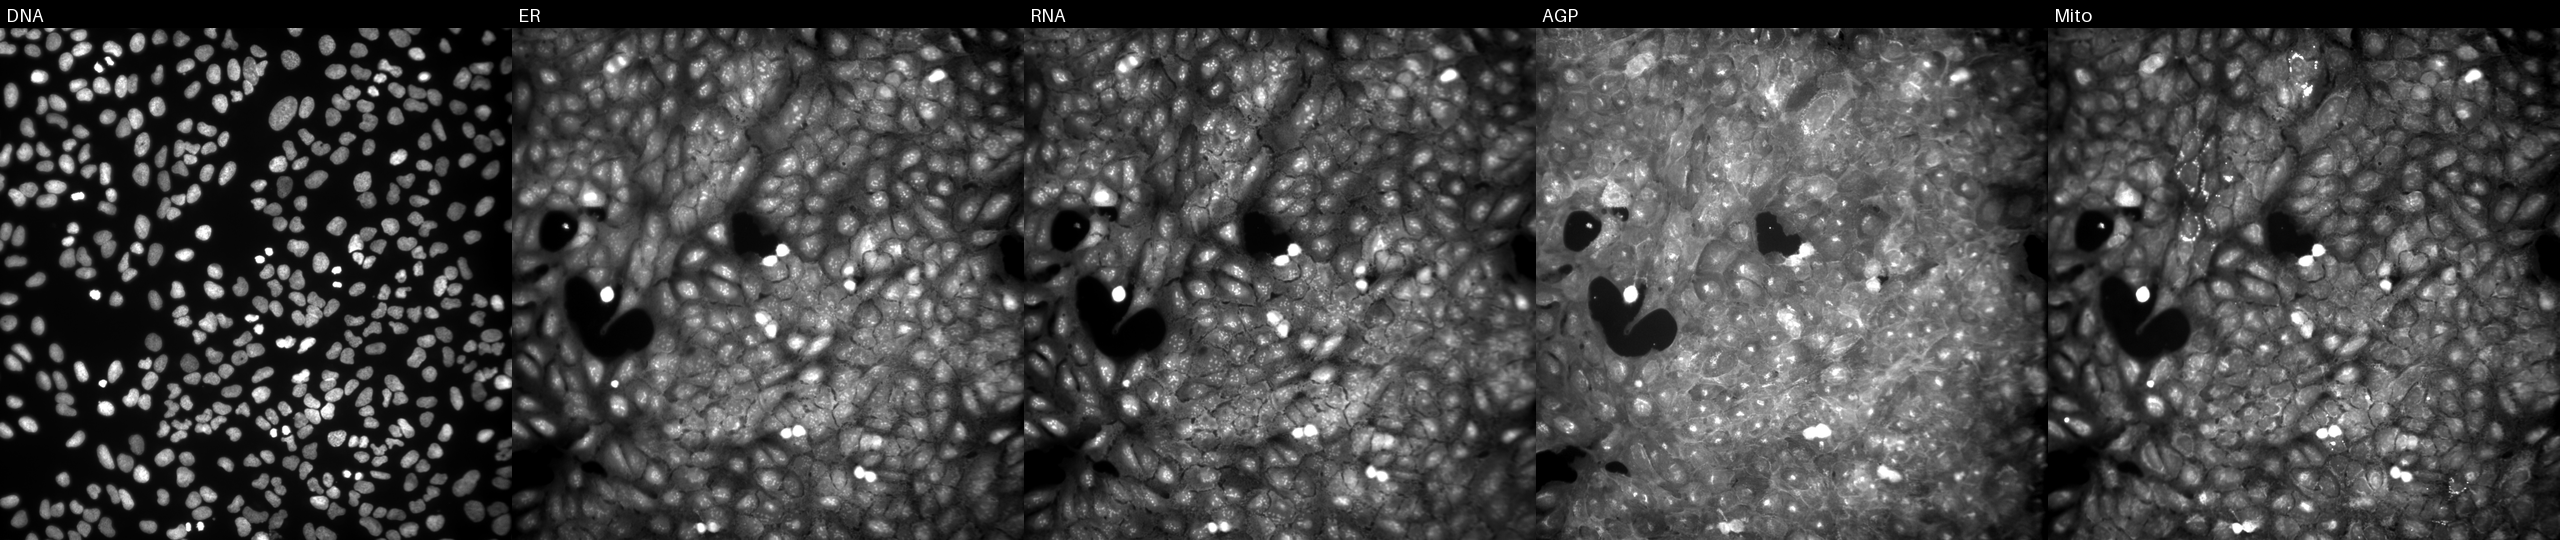
JUMP Cell Painting — COMPOUND plate. U2OS cells exposed to DMSO alone as a negative control (JUMP id JCP2022_033924). Channels (left→right): DNA (nuclei); ER (endoplasmic reticulum); RNA (nucleoli and cytoplasmic RNA); AGP (actin cytoskeleton, Golgi, and plasma membrane); Mito (mitochondria).